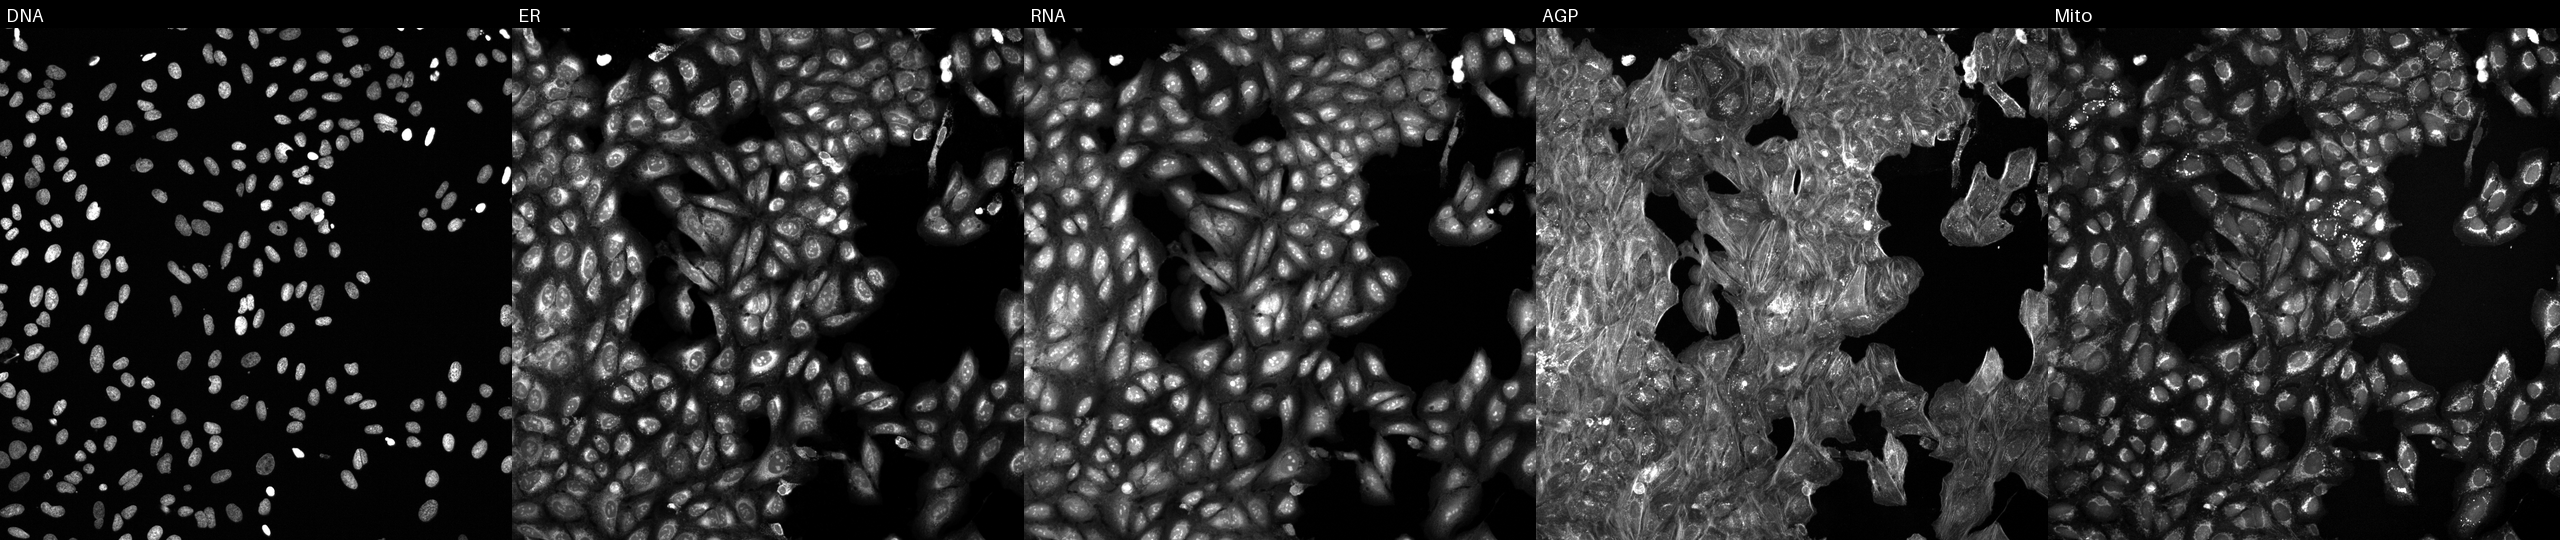
The five panels, left to right, show Hoechst 33342, concanavalin A, SYTO 14, phalloidin and WGA, MitoTracker. U2OS osteosarcoma cells exposed to a small-molecule compound [SMILES: O=C(NCCCN1CCC2(CC1)OCc1ccccc12)C1CCCN1Cc1ccccc1] (JUMP id JCP2022_052870). Cell Painting assay, JUMP-CP dataset. Source 6, plate 110000294901, well G02.